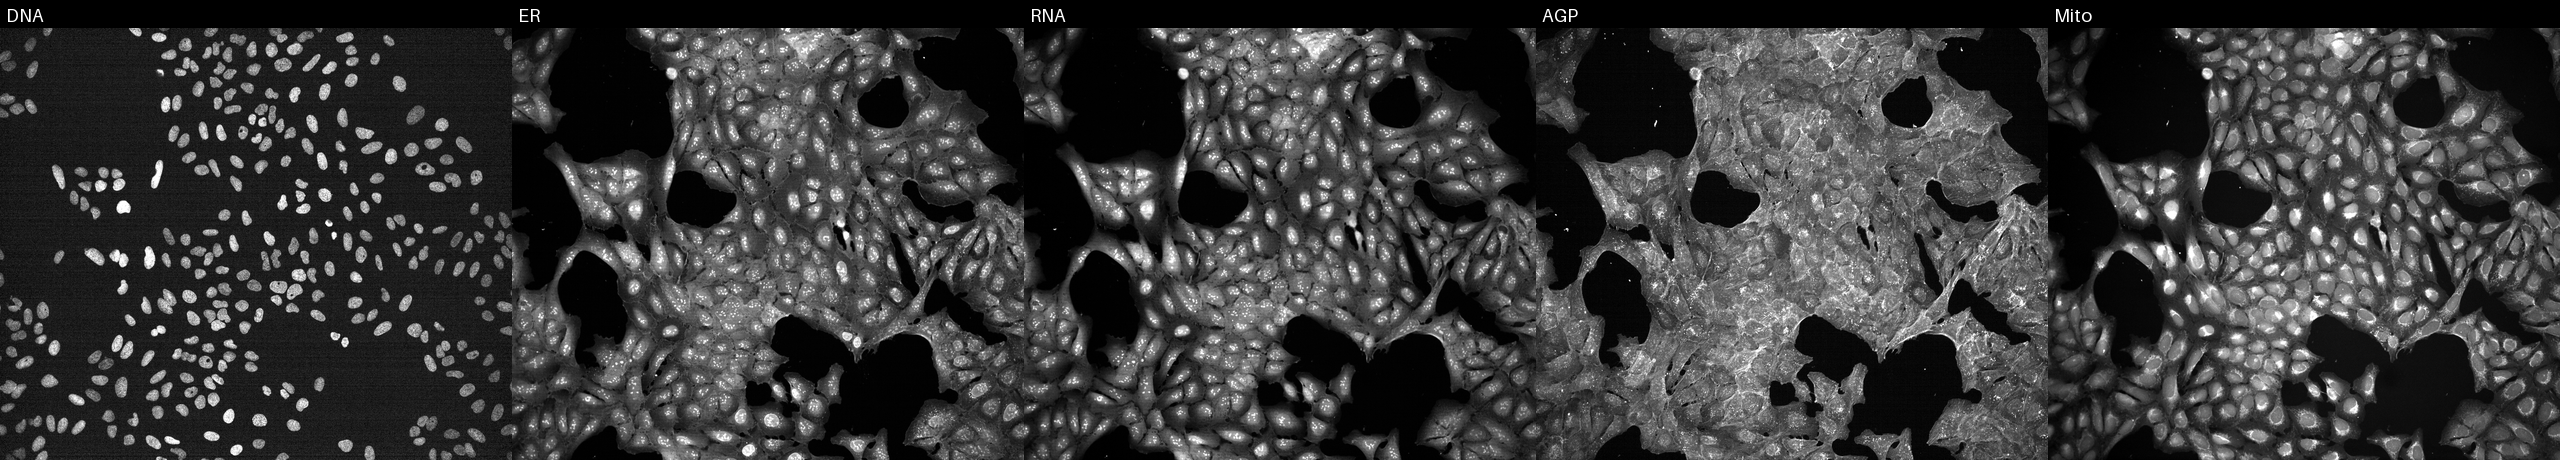
This image strip shows the five Cell Painting channels for a single field of U2OS cells treated with DMSO vehicle only (negative control) (JUMP id JCP2022_033924). The five panels, left to right, show DNA, ER, RNA, AGP, and Mito.